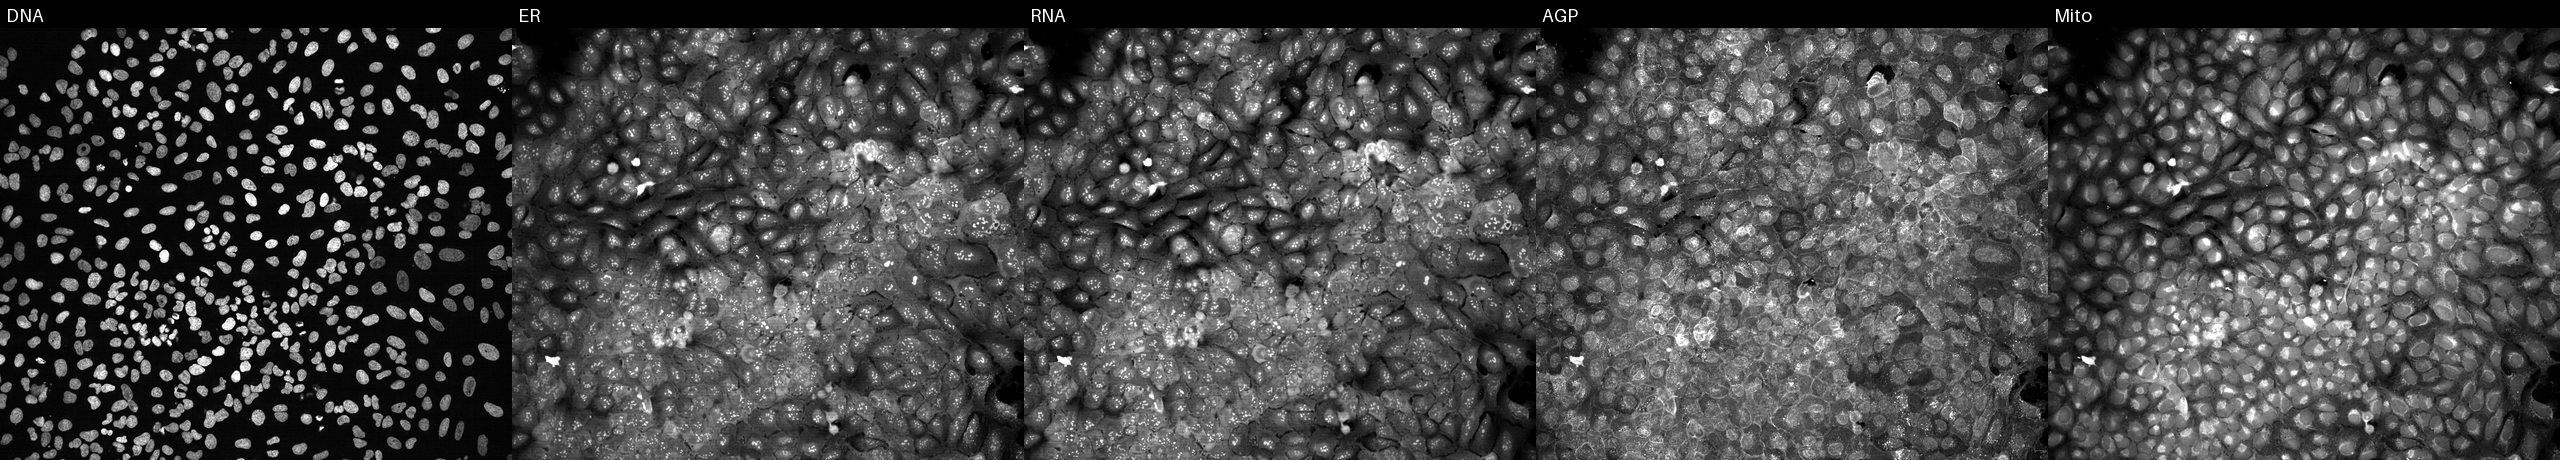
U2OS cells, Cell Painting assay, with TMED10 knocked out by CRISPR (JUMP id JCP2022_807126). Channels (left→right): DNA, ER, RNA, AGP, and Mito. Each panel is percentile-stretched 16-bit fluorescence. Source 13, plate CP-CC9-R1-01, well B18.